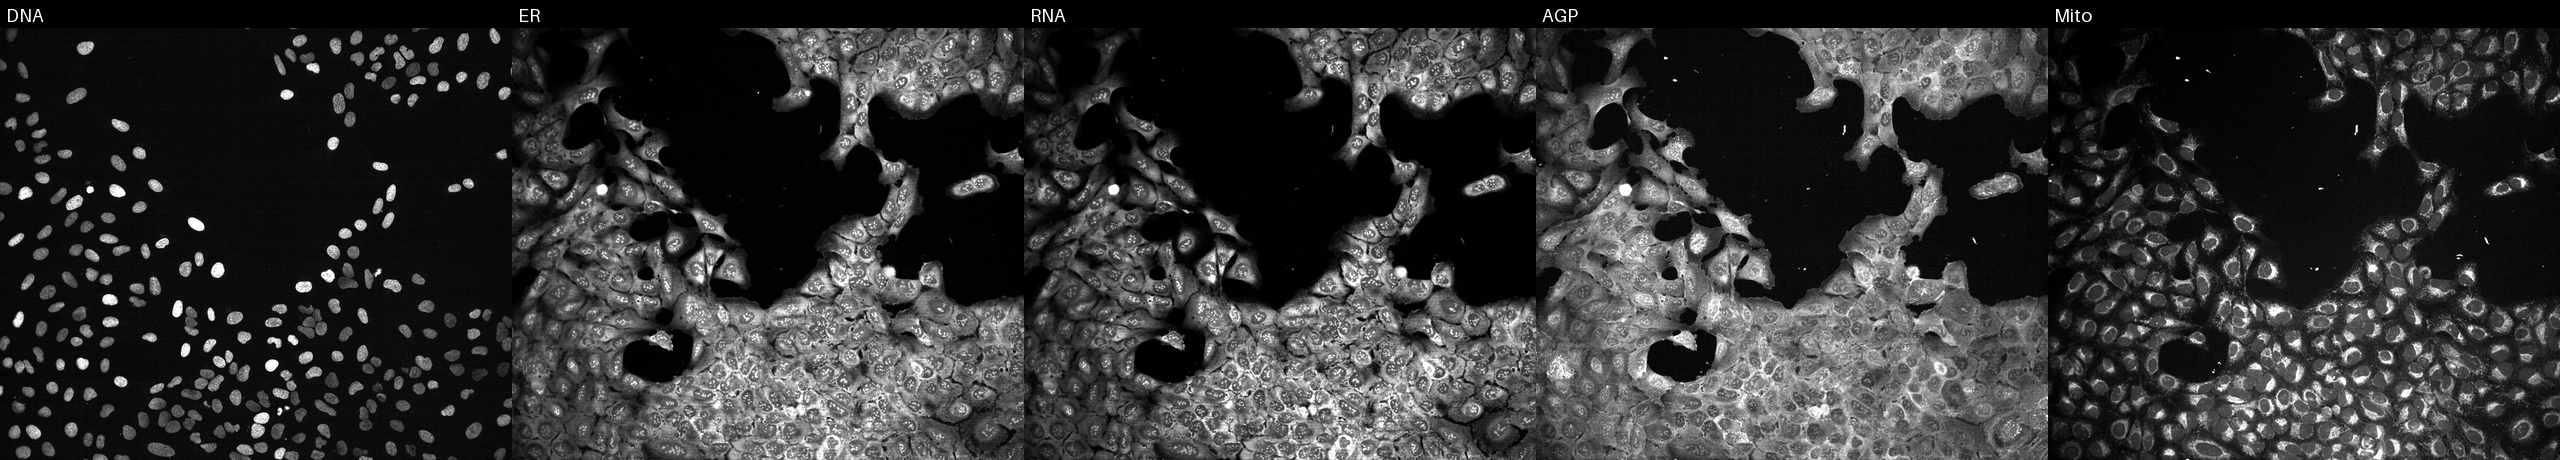
Channels (left→right): DNA, ER, RNA, AGP, and Mito. U2OS osteosarcoma cells with DAO knocked out by CRISPR. Cell Painting assay, JUMP-CP dataset.